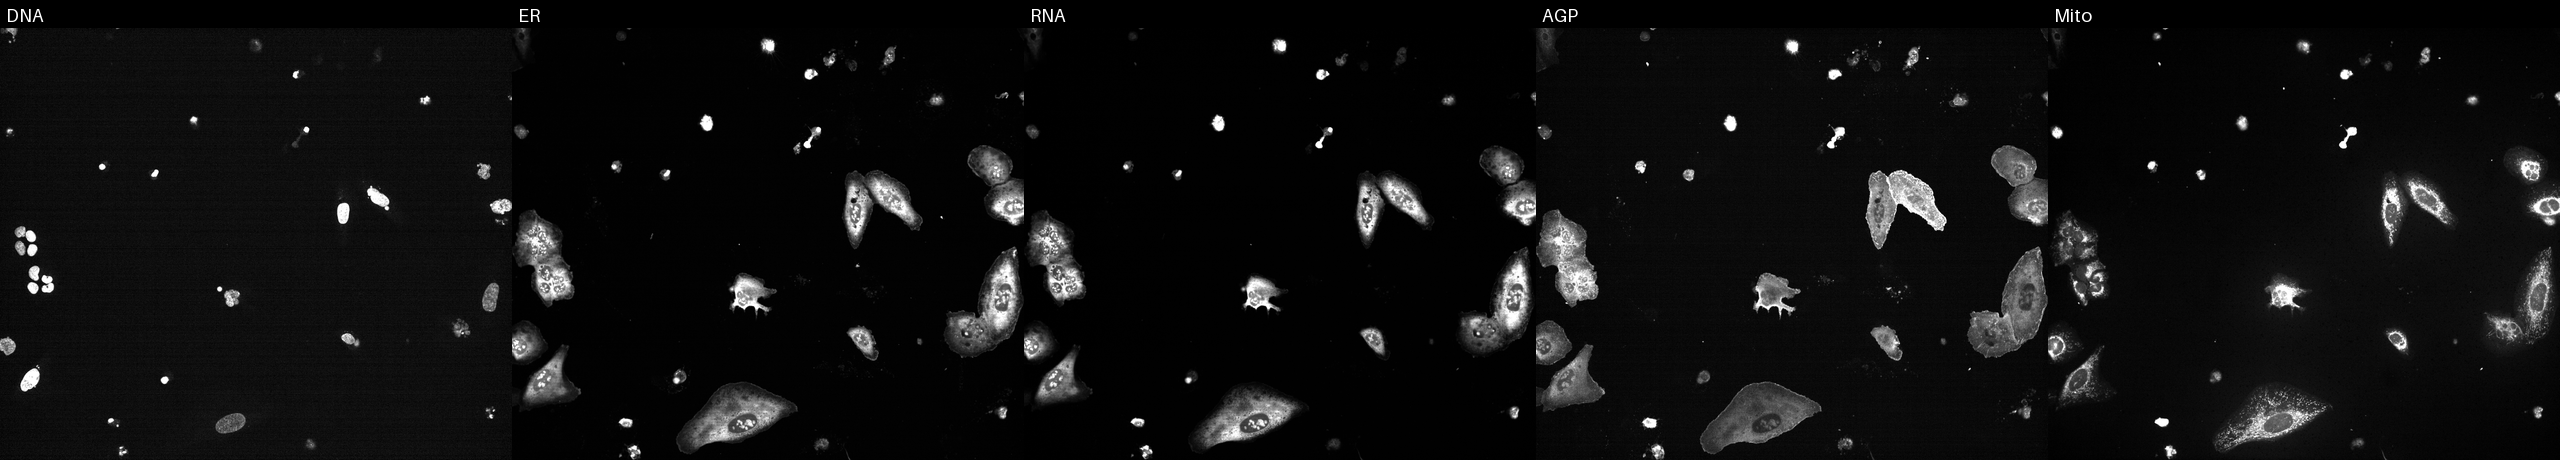
This image strip shows the five Cell Painting channels for a single field of U2OS cells with PLK1 knocked out by CRISPR (positive control) (JUMP id JCP2022_805264). Panels show, left to right, DNA, ER, RNA, AGP, and Mito.